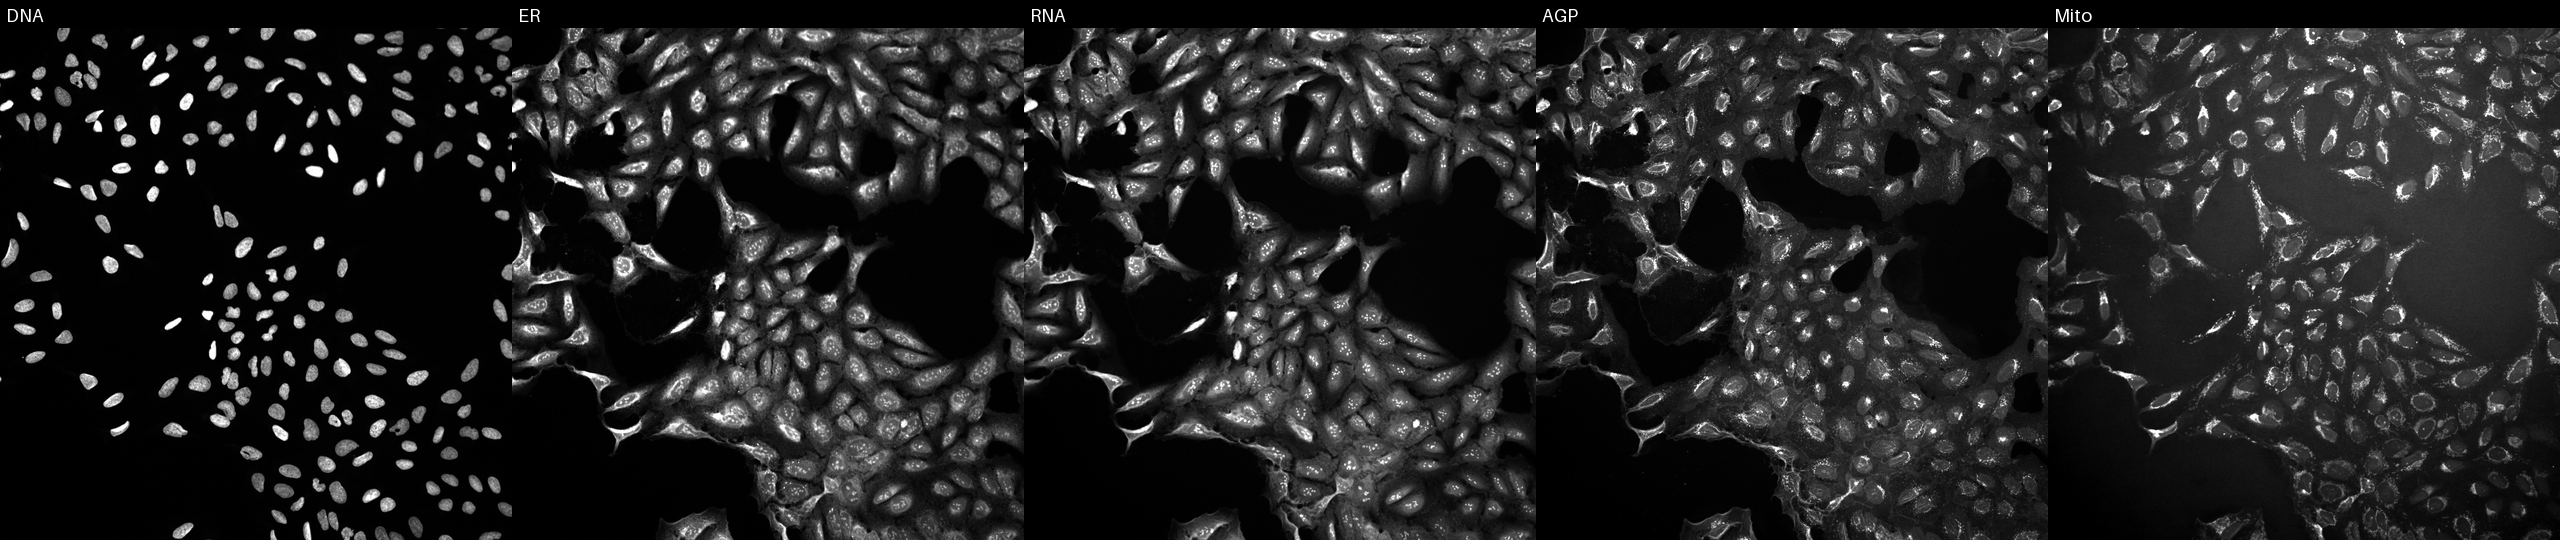
High-content fluorescence microscopy (Cell Painting). Cell line: U2OS. Perturbation: treated with a small-molecule compound (InChIKey XXRCUYVCPSWGCC-UHFFFAOYSA-N) (JUMP id JCP2022_106722). The five panels, left to right, show DNA (nuclei); ER (endoplasmic reticulum); RNA (nucleoli and cytoplasmic RNA); AGP (actin cytoskeleton, Golgi, and plasma membrane); Mito (mitochondria).